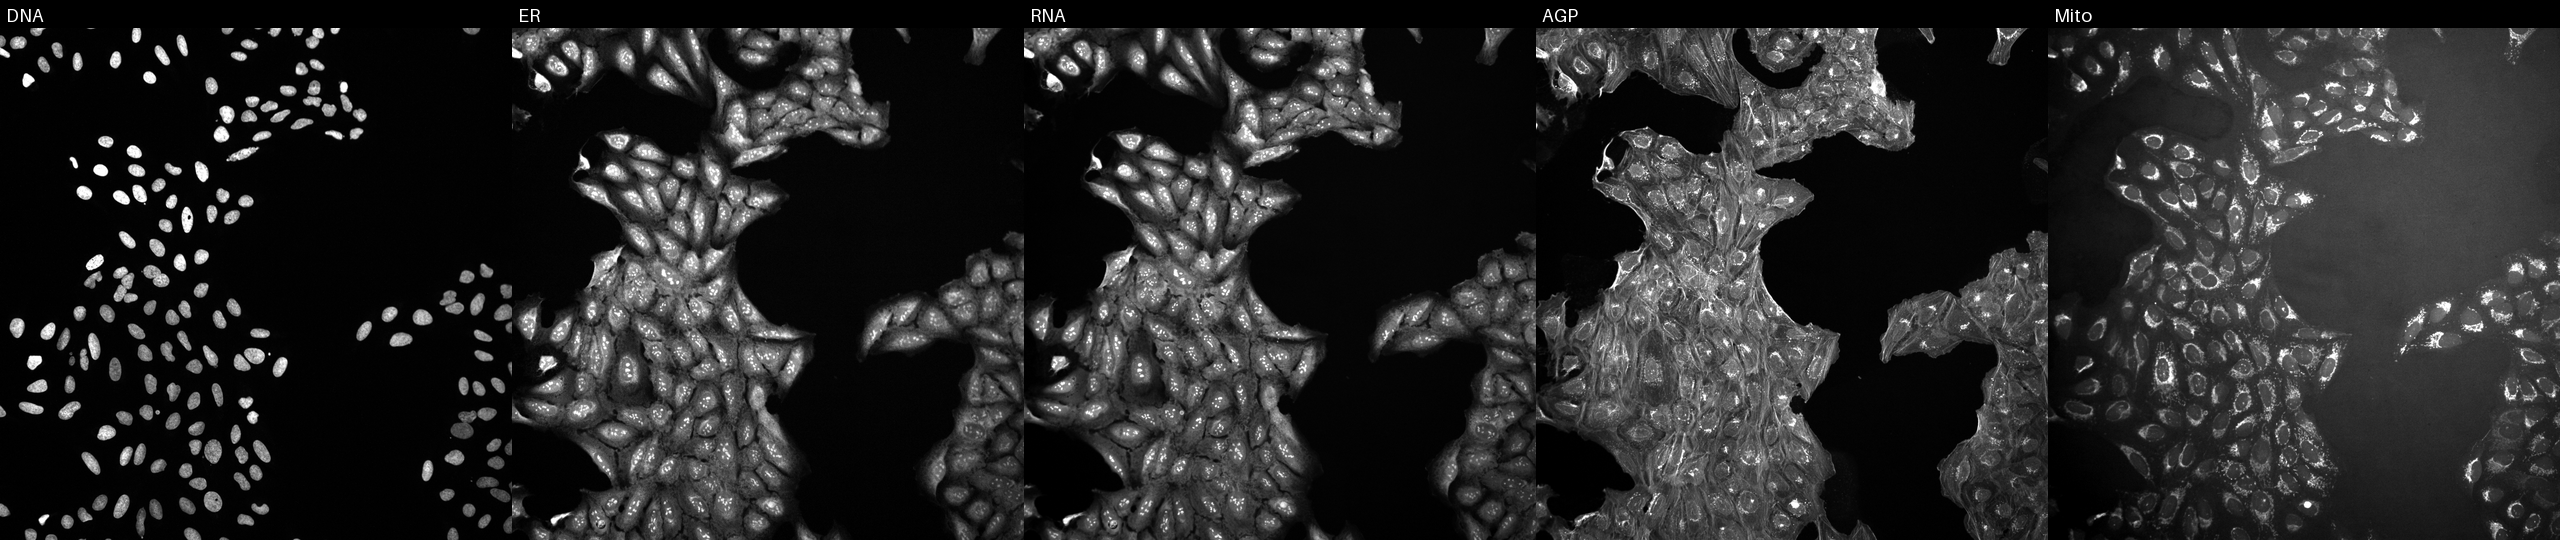
This image strip shows the five Cell Painting channels for a single field of U2OS cells exposed to a small-molecule compound. From left to right: DNA (nuclei); ER (endoplasmic reticulum); RNA (nucleoli and cytoplasmic RNA); AGP (actin cytoskeleton, Golgi, and plasma membrane); Mito (mitochondria).